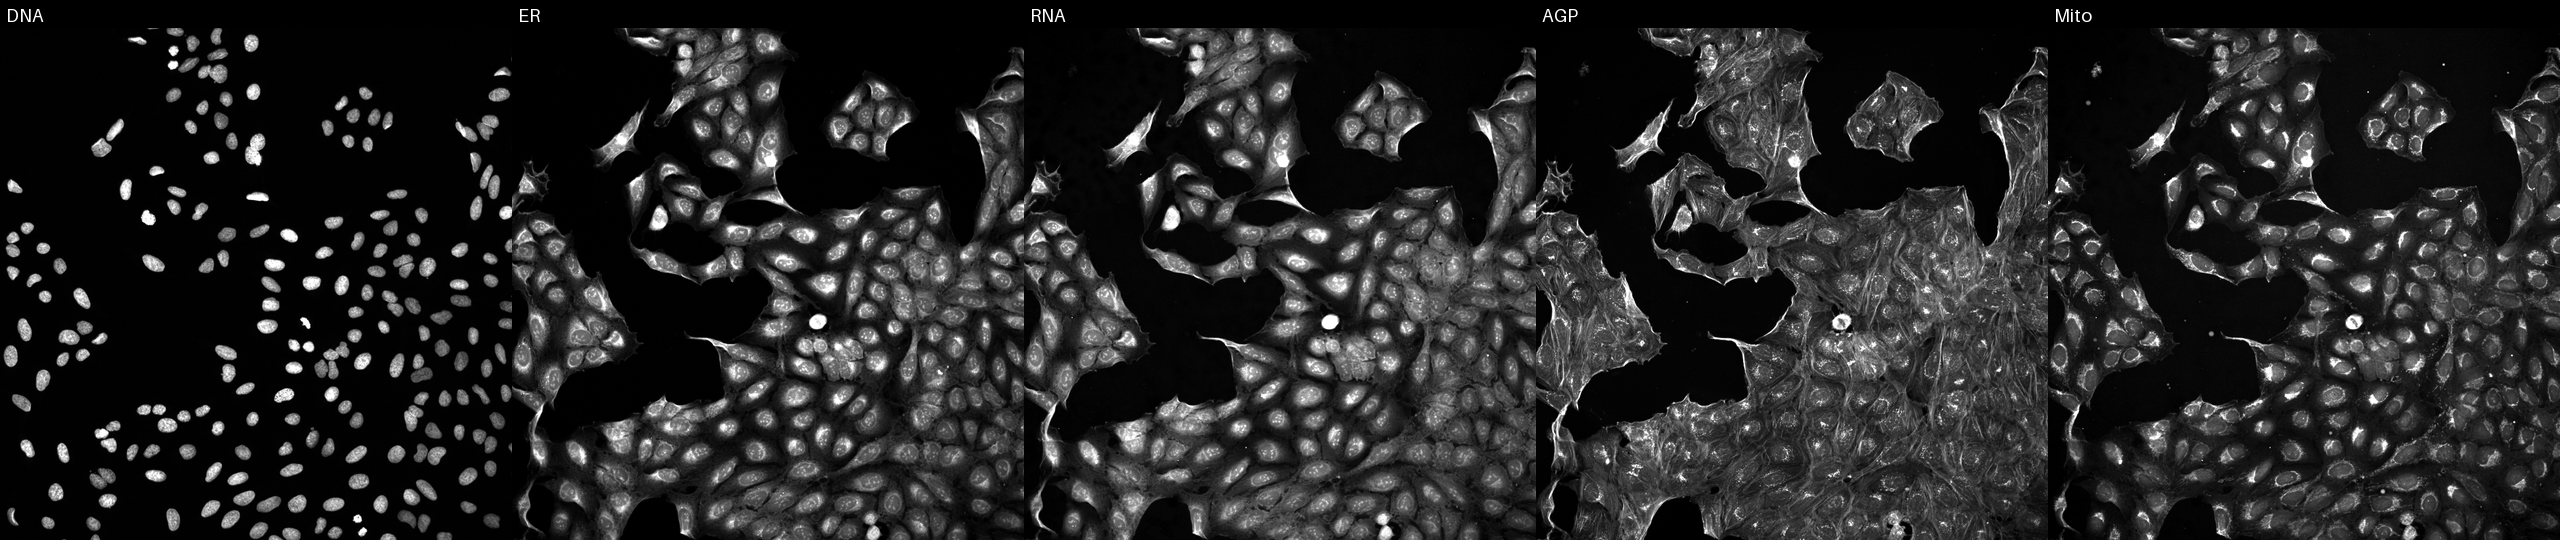
Panels show, left to right, Hoechst 33342, concanavalin A, SYTO 14, phalloidin and WGA, MitoTracker. U2OS osteosarcoma cells exposed to a small-molecule compound (InChIKey VDQLKIBLTMPAHI-UHFFFAOYSA-N) [SMILES: CC(C)C(=O)c1ccc(O)c(O)c1] (JUMP id JCP2022_093289). Cell Painting assay, JUMP-CP dataset.